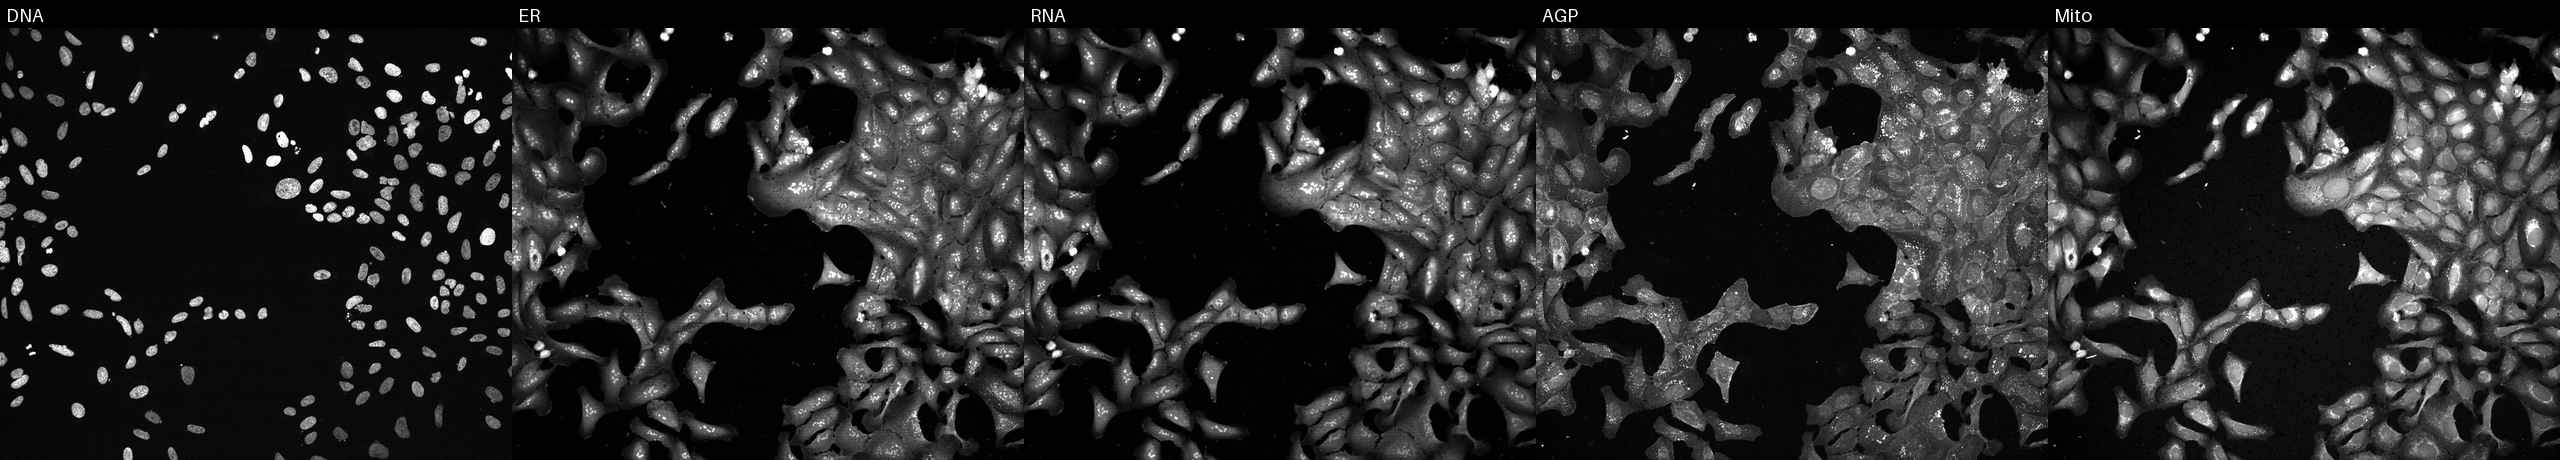
This image strip shows the five Cell Painting channels for a single field of U2OS cells with LGSN knocked out by CRISPR. From left to right: Hoechst 33342, concanavalin A, SYTO 14, phalloidin and WGA, MitoTracker.